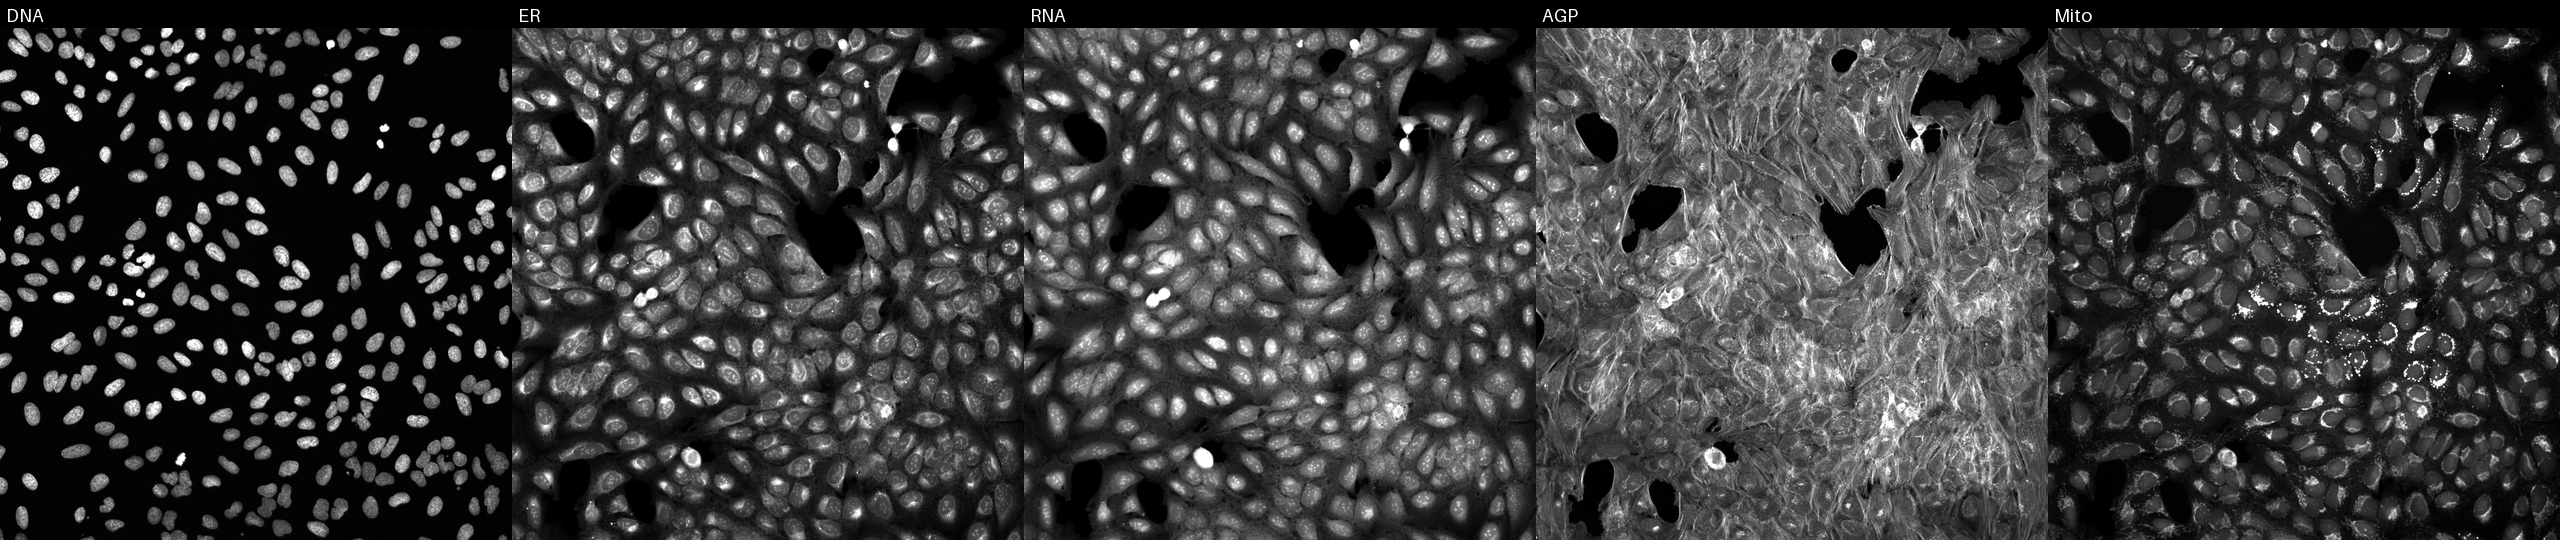
Channels (left→right): Hoechst 33342, concanavalin A, SYTO 14, phalloidin and WGA, MitoTracker. U2OS osteosarcoma cells treated with DMSO vehicle only (negative control). Cell Painting assay, JUMP-CP dataset.